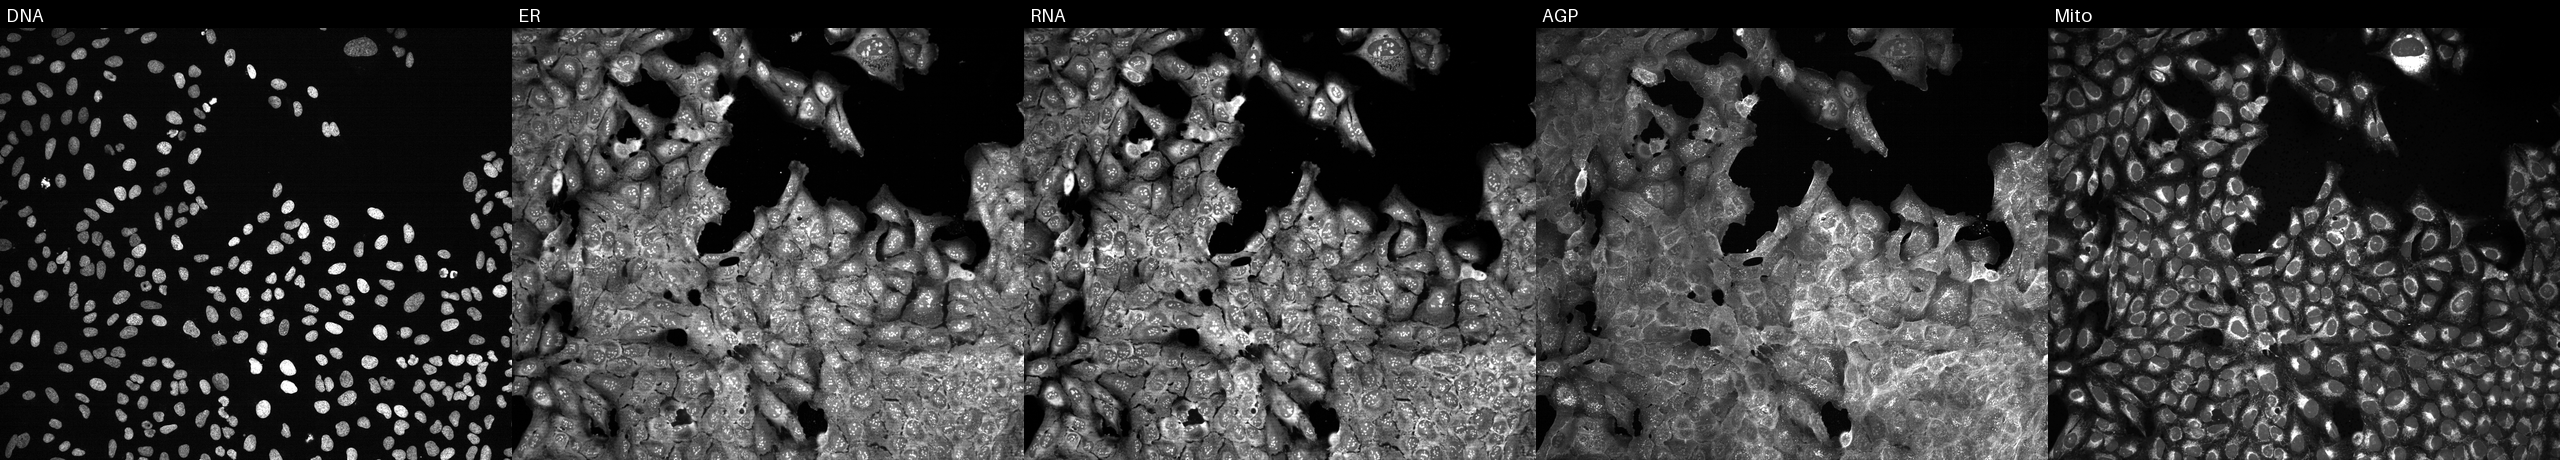
This image strip shows the five Cell Painting channels for a single field of U2OS cells following CRISPR knockout of ECE2 (JUMP id JCP2022_801988). From left to right: Hoechst 33342, concanavalin A, SYTO 14, phalloidin and WGA, MitoTracker. Source 13, plate CP-CC9-R6-19, well J09.